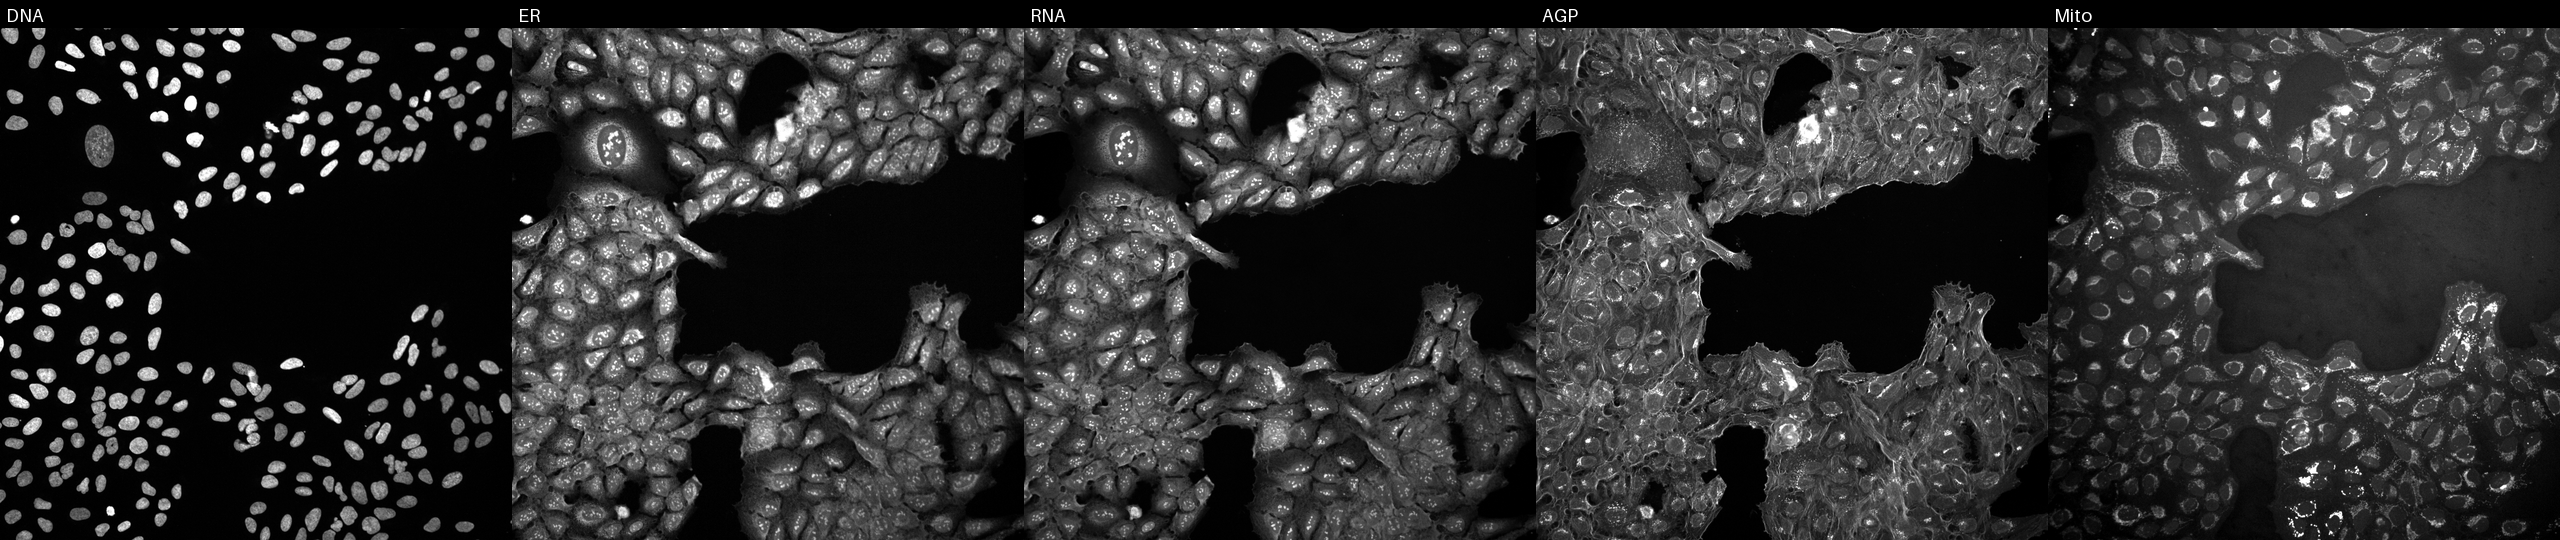
Five-channel Cell Painting image of U2OS cells exposed to a small-molecule compound (JUMP id JCP2022_017682). Channels (left→right): Hoechst 33342, concanavalin A, SYTO 14, phalloidin and WGA, MitoTracker.